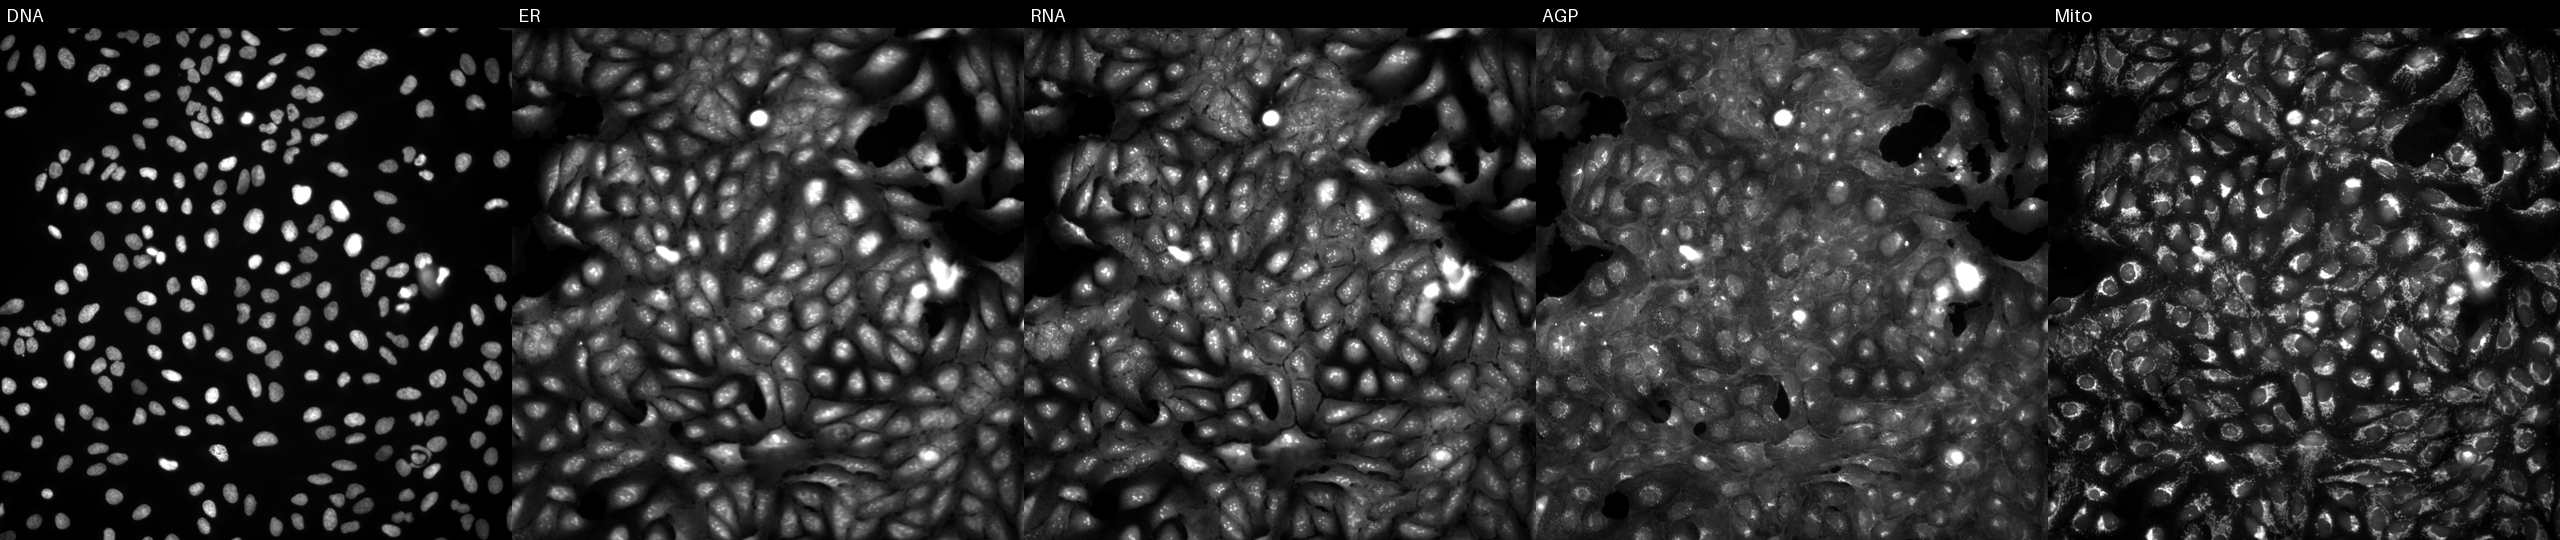
High-content fluorescence microscopy (Cell Painting). Cell line: U2OS. Perturbation: in an empty control well (no perturbation). Channels (left→right): DNA (nuclei); ER (endoplasmic reticulum); RNA (nucleoli and cytoplasmic RNA); AGP (actin cytoskeleton, Golgi, and plasma membrane); Mito (mitochondria).